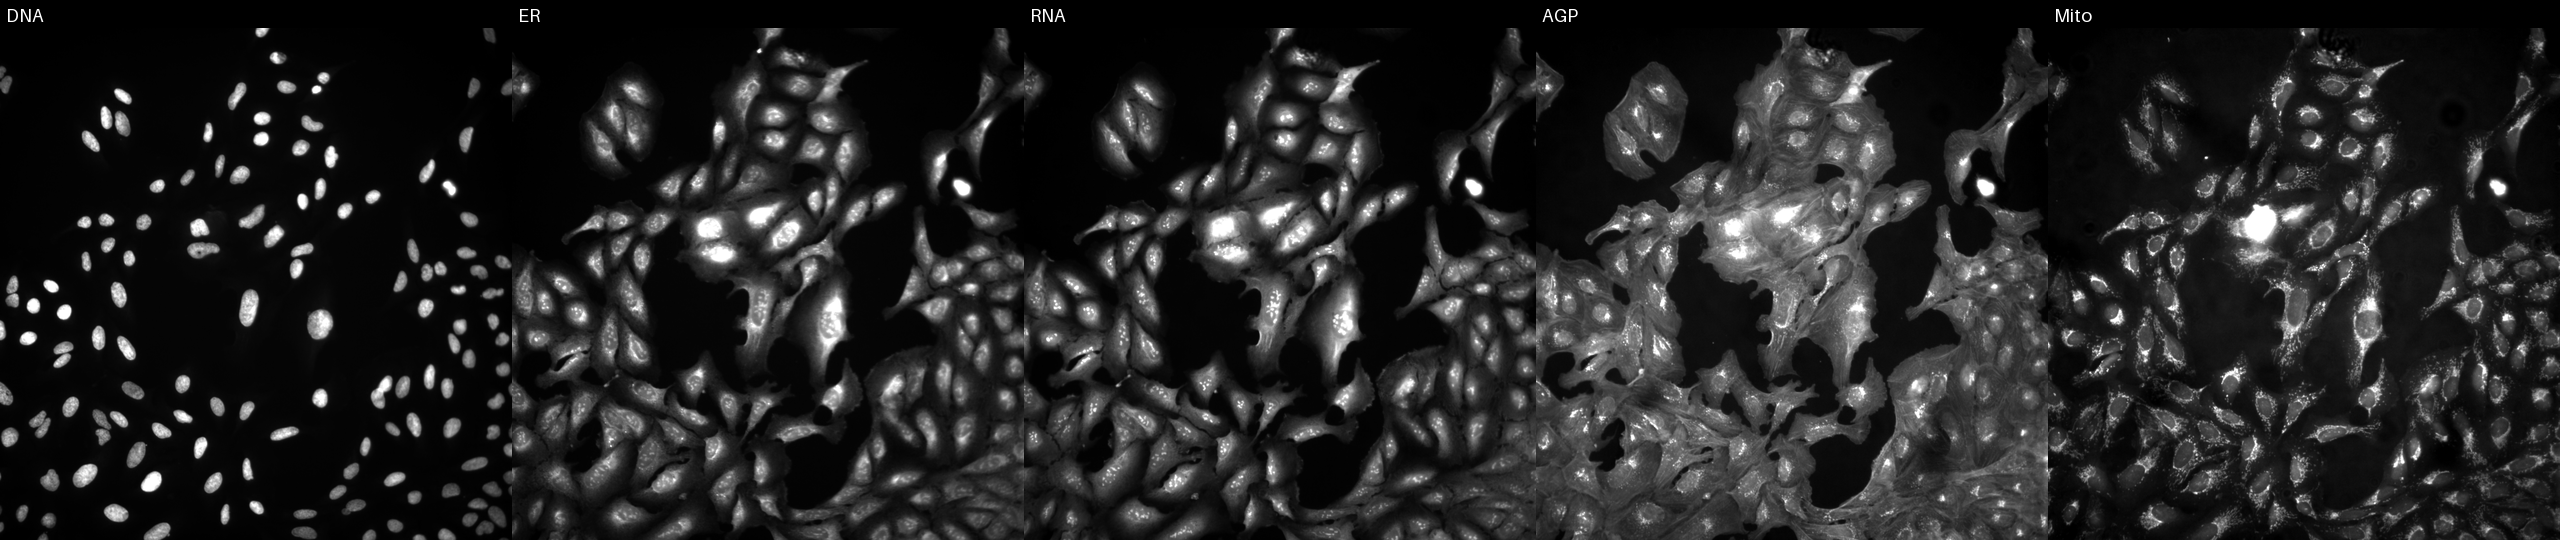
High-content fluorescence microscopy (Cell Painting). Cell line: U2OS. Perturbation: in an empty control well (no perturbation) (JUMP id JCP2022_999999). From left to right: DNA (nuclei); ER (endoplasmic reticulum); RNA (nucleoli and cytoplasmic RNA); AGP (actin cytoskeleton, Golgi, and plasma membrane); Mito (mitochondria).